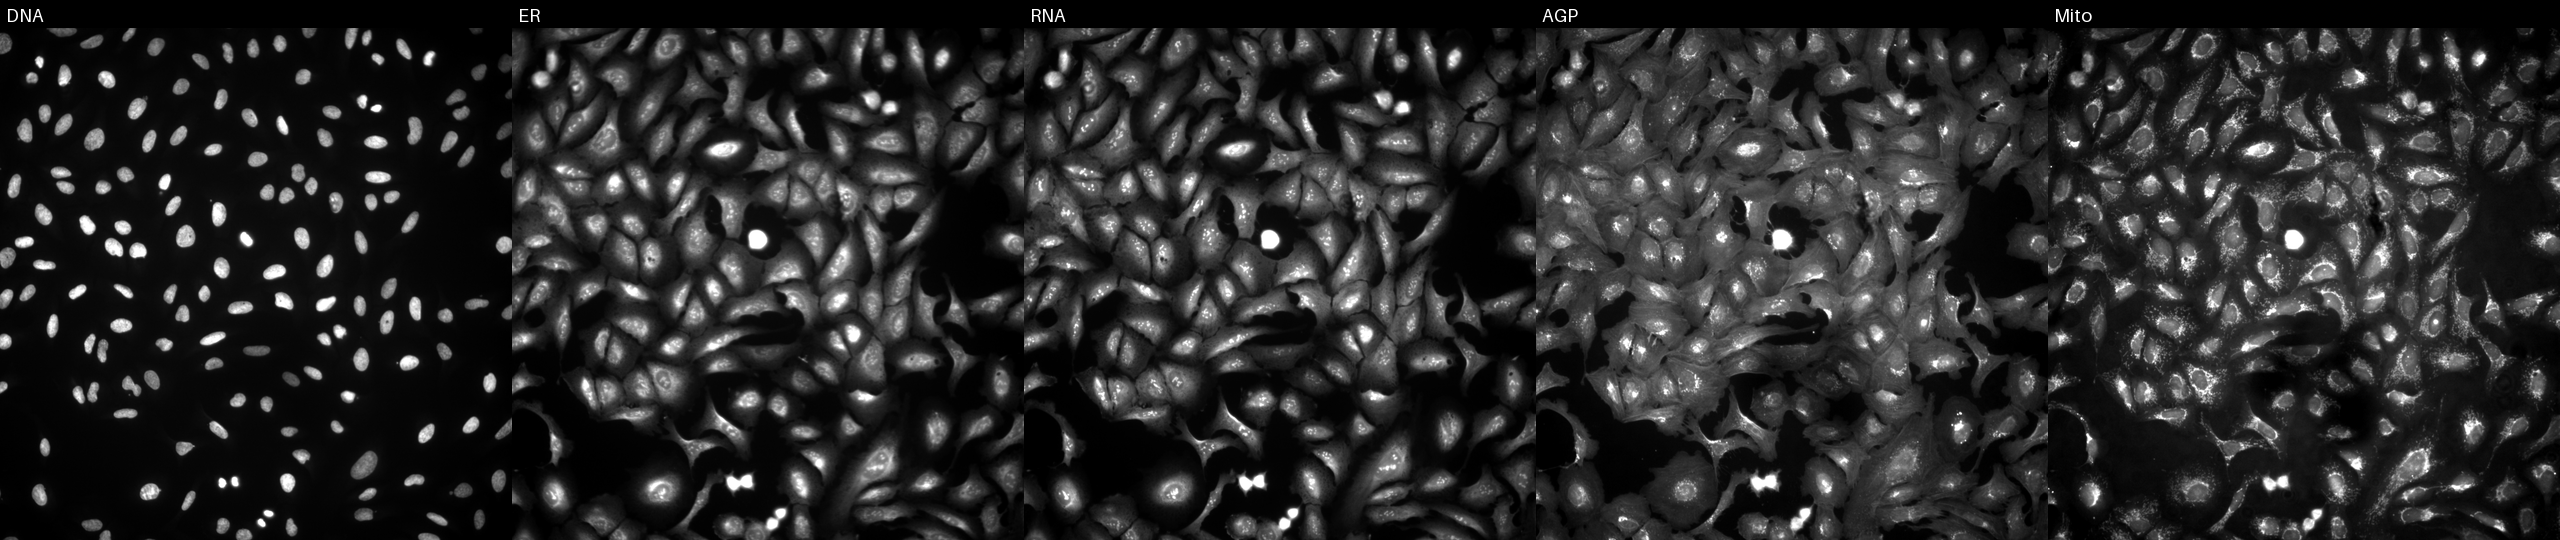
The five panels, left to right, show DNA (nuclei); ER (endoplasmic reticulum); RNA (nucleoli and cytoplasmic RNA); AGP (actin cytoskeleton, Golgi, and plasma membrane); Mito (mitochondria). U2OS osteosarcoma cells transduced with an ORF construct for ABCB9 (JUMP id JCP2022_910944). Cell Painting assay, JUMP-CP dataset. Source 4, plate BR00124790, well F01.